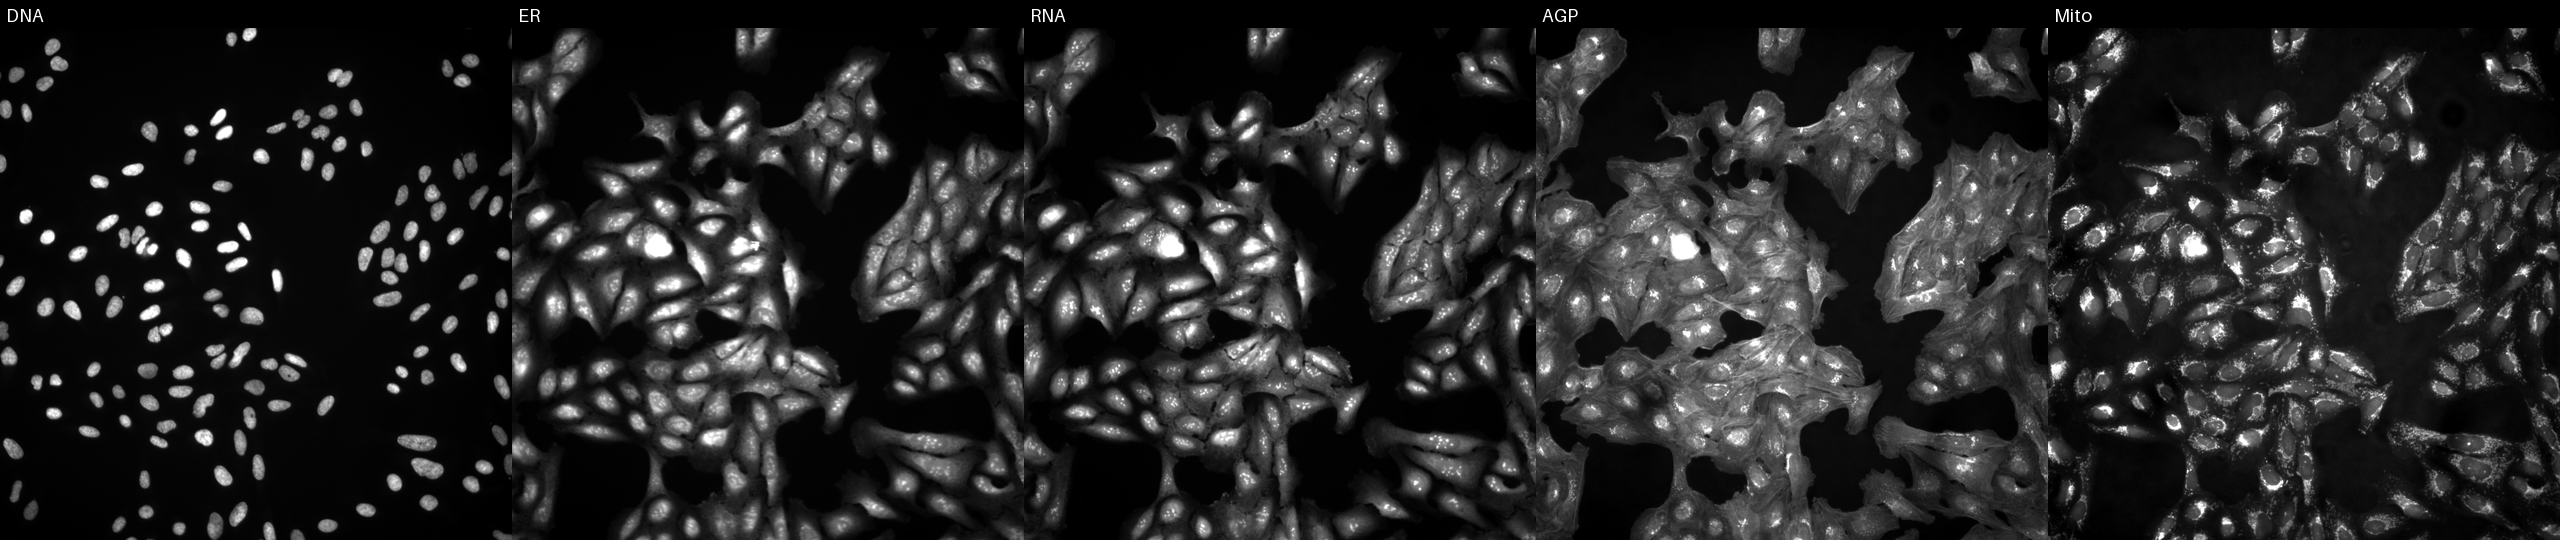
This image strip shows the five Cell Painting channels for a single field of U2OS cells untreated (empty-well control). Panels show, left to right, DNA (nuclei); ER (endoplasmic reticulum); RNA (nucleoli and cytoplasmic RNA); AGP (actin cytoskeleton, Golgi, and plasma membrane); Mito (mitochondria).